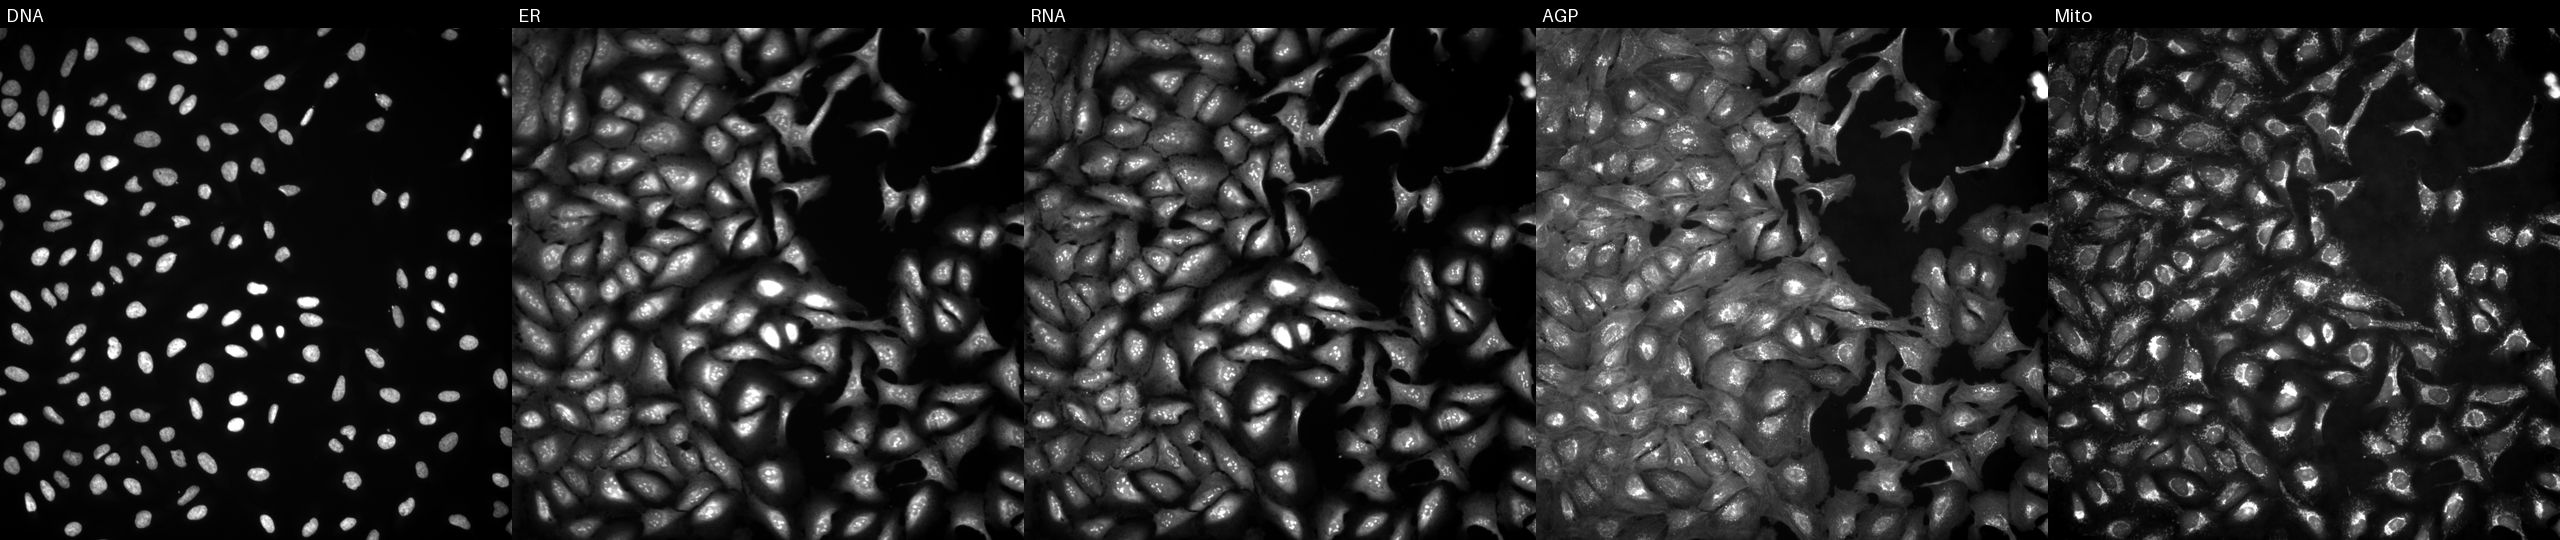
Five-channel Cell Painting image of U2OS cells with MIF overexpressed (ORF) (JUMP id JCP2022_900949). From left to right: DNA, ER, RNA, AGP, and Mito. Source 4, plate BR00124787, well E08.